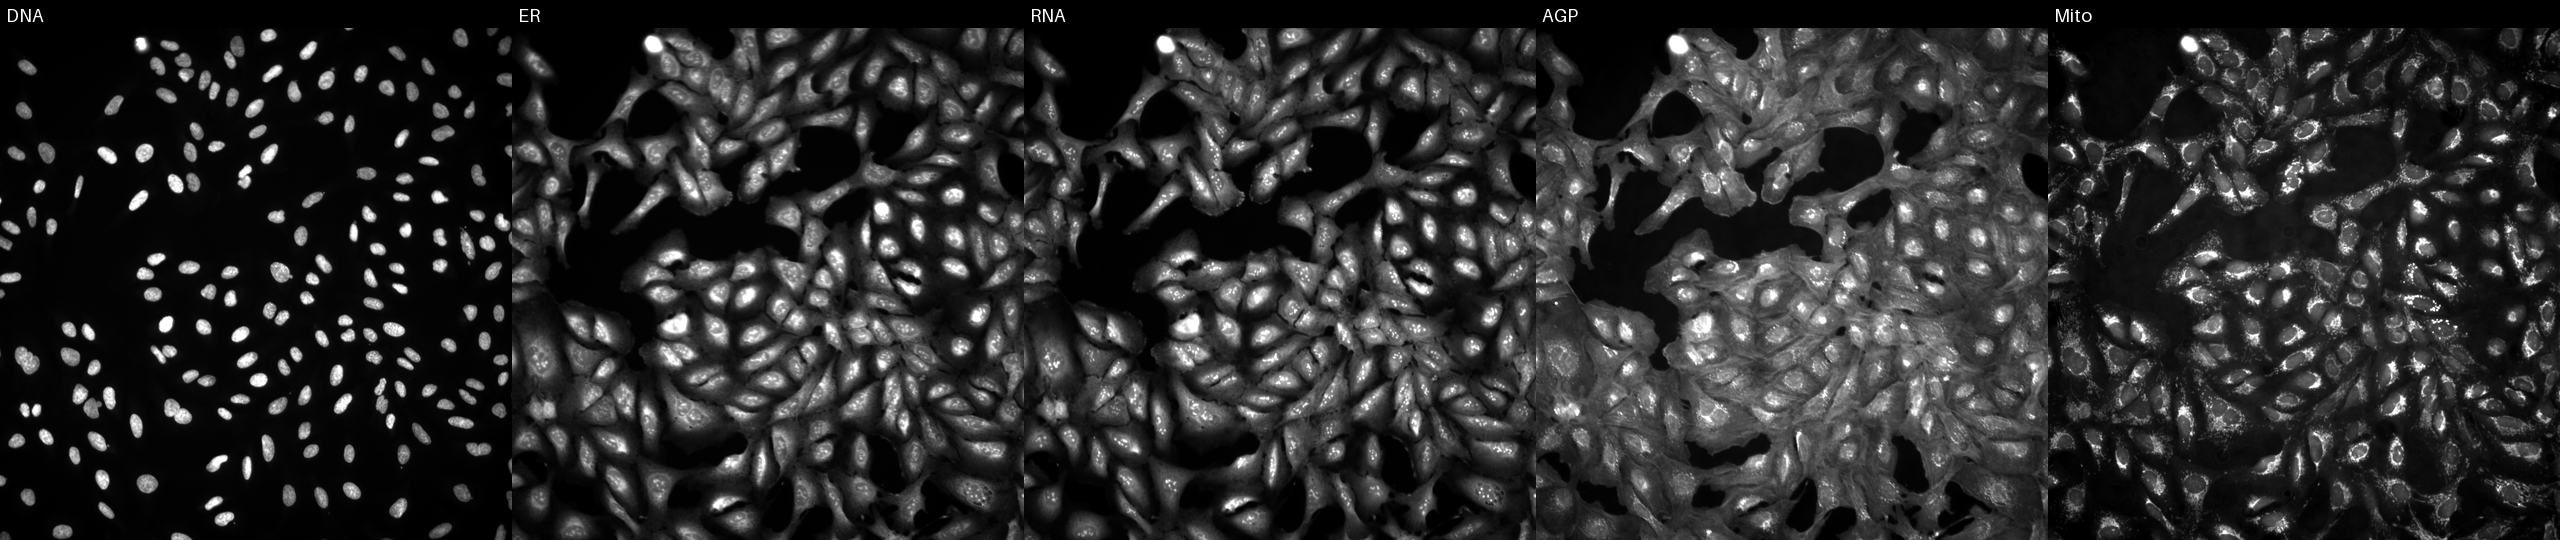
This image strip shows the five Cell Painting channels for a single field of U2OS cells untreated (empty-well control). Channels (left→right): DNA (nuclei); ER (endoplasmic reticulum); RNA (nucleoli and cytoplasmic RNA); AGP (actin cytoskeleton, Golgi, and plasma membrane); Mito (mitochondria).